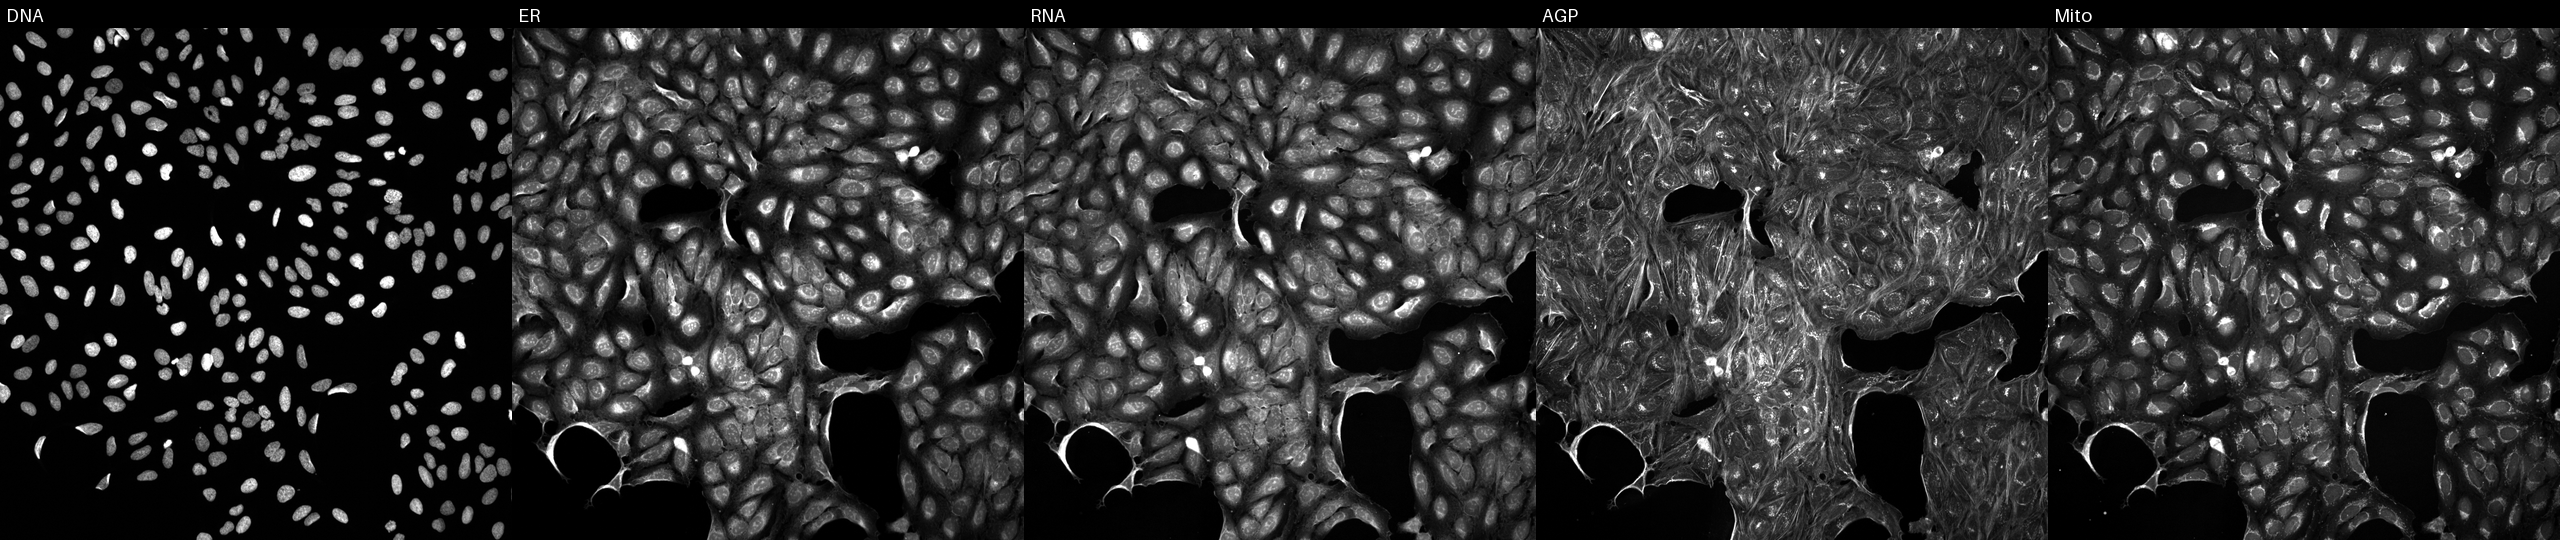
High-content fluorescence microscopy (Cell Painting). Cell line: U2OS. Perturbation: exposed to a small-molecule compound (InChIKey VHOGYURTWQBHIL-UHFFFAOYSA-N) [SMILES: Cc1oncc1C(=O)Nc1ccc(C(F)(F)F)cc1] (JUMP id JCP2022_094002). Channels (left→right): DNA (nuclei); ER (endoplasmic reticulum); RNA (nucleoli and cytoplasmic RNA); AGP (actin cytoskeleton, Golgi, and plasma membrane); Mito (mitochondria). Source 5, plate ACPJUM051, well N10.